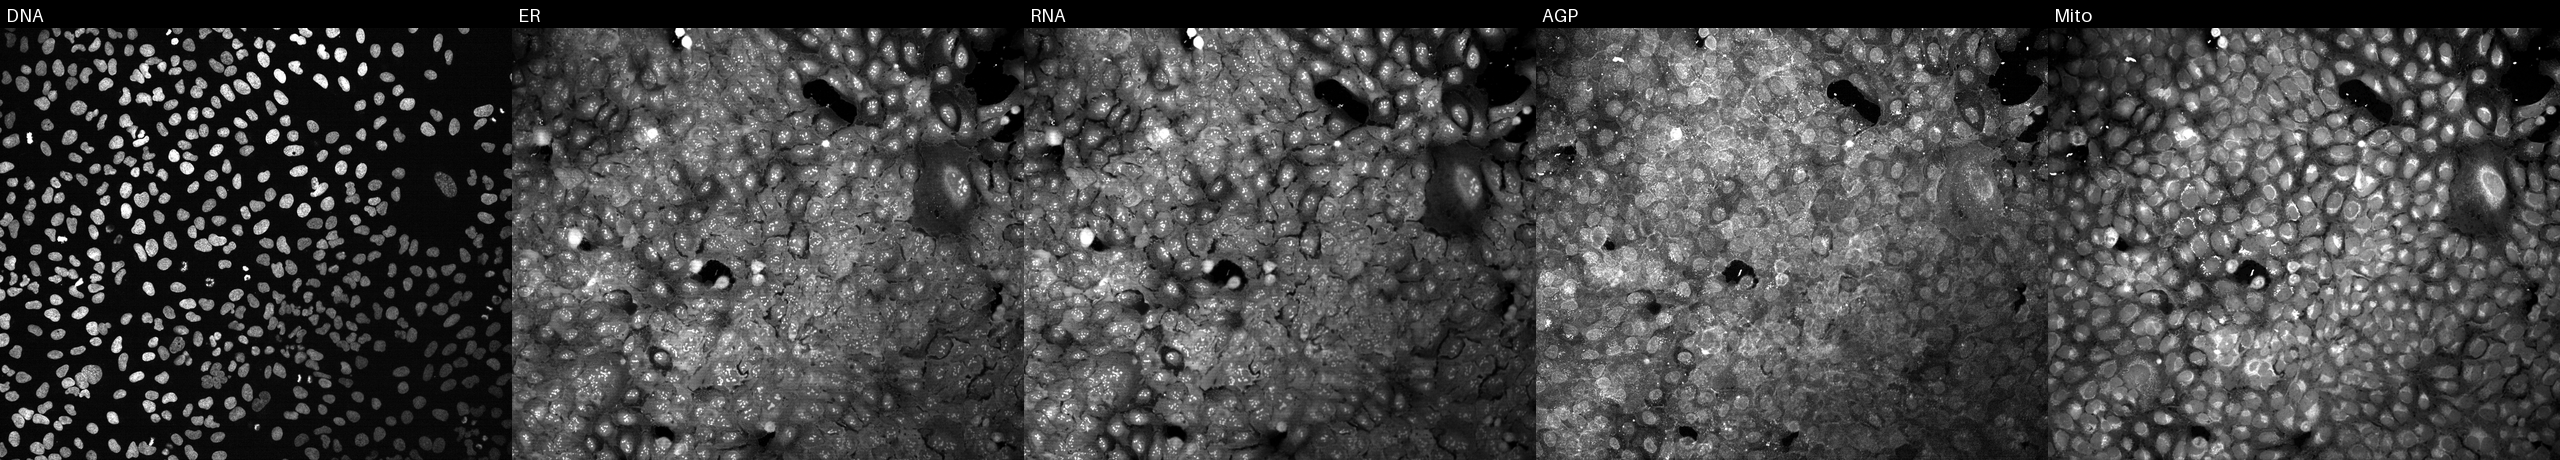
This image strip shows the five Cell Painting channels for a single field of U2OS cells with no CRISPR guide (negative control). Channels (left→right): DNA, ER, RNA, AGP, and Mito. Source 13, plate CP-CC9-R1-01, well M23.